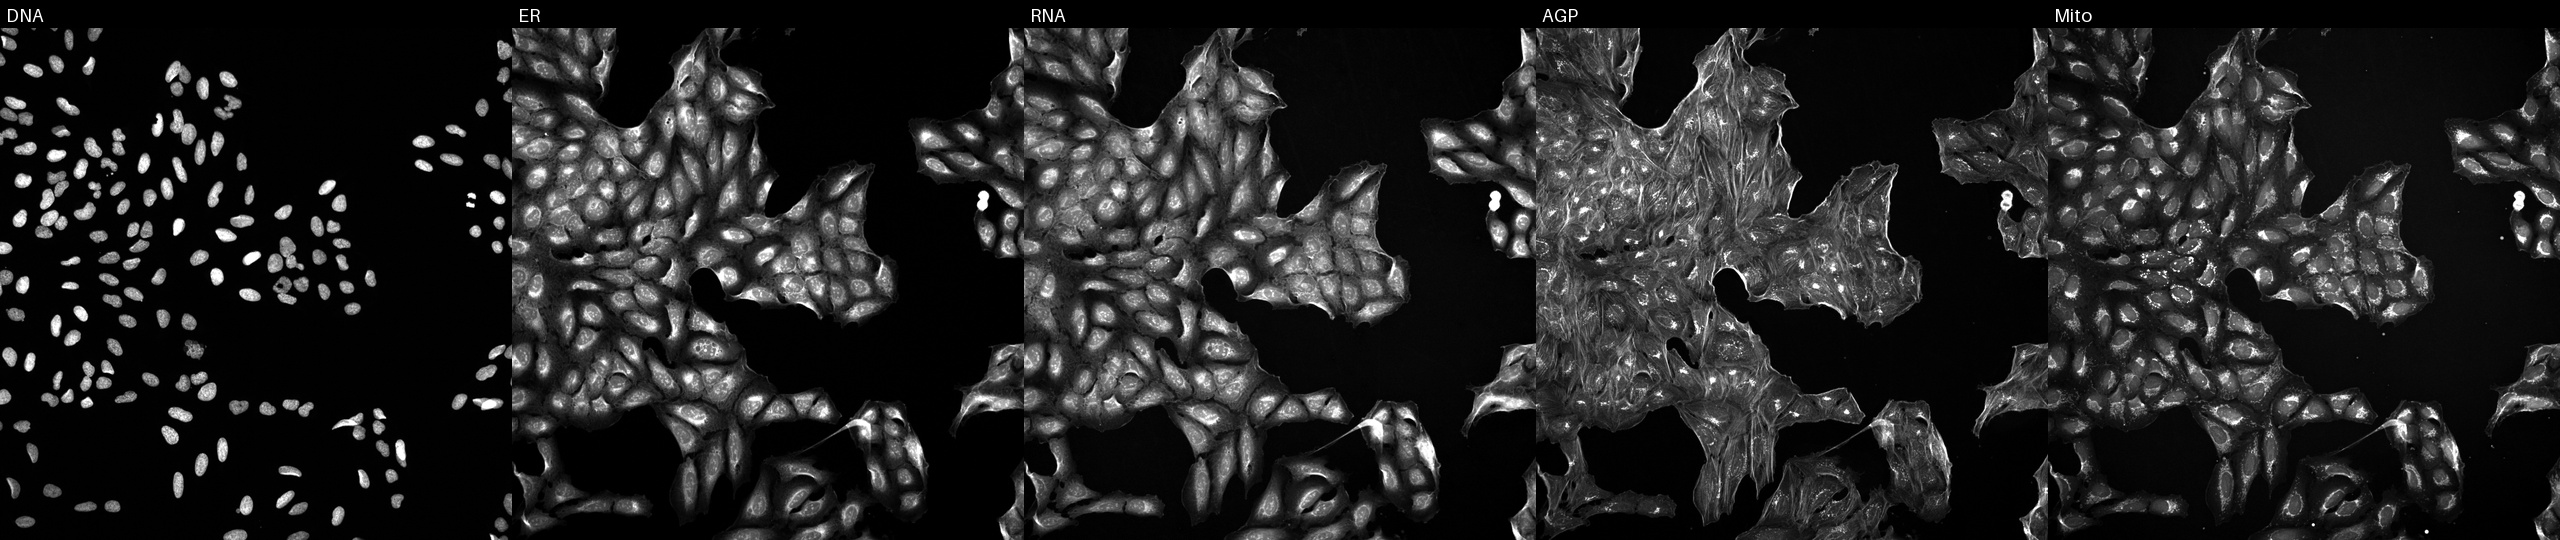
JUMP Cell Painting — TARGET2 plate. U2OS cells exposed to DMSO alone as a negative control (JUMP id JCP2022_033924). From left to right: Hoechst 33342, concanavalin A, SYTO 14, phalloidin and WGA, MitoTracker.